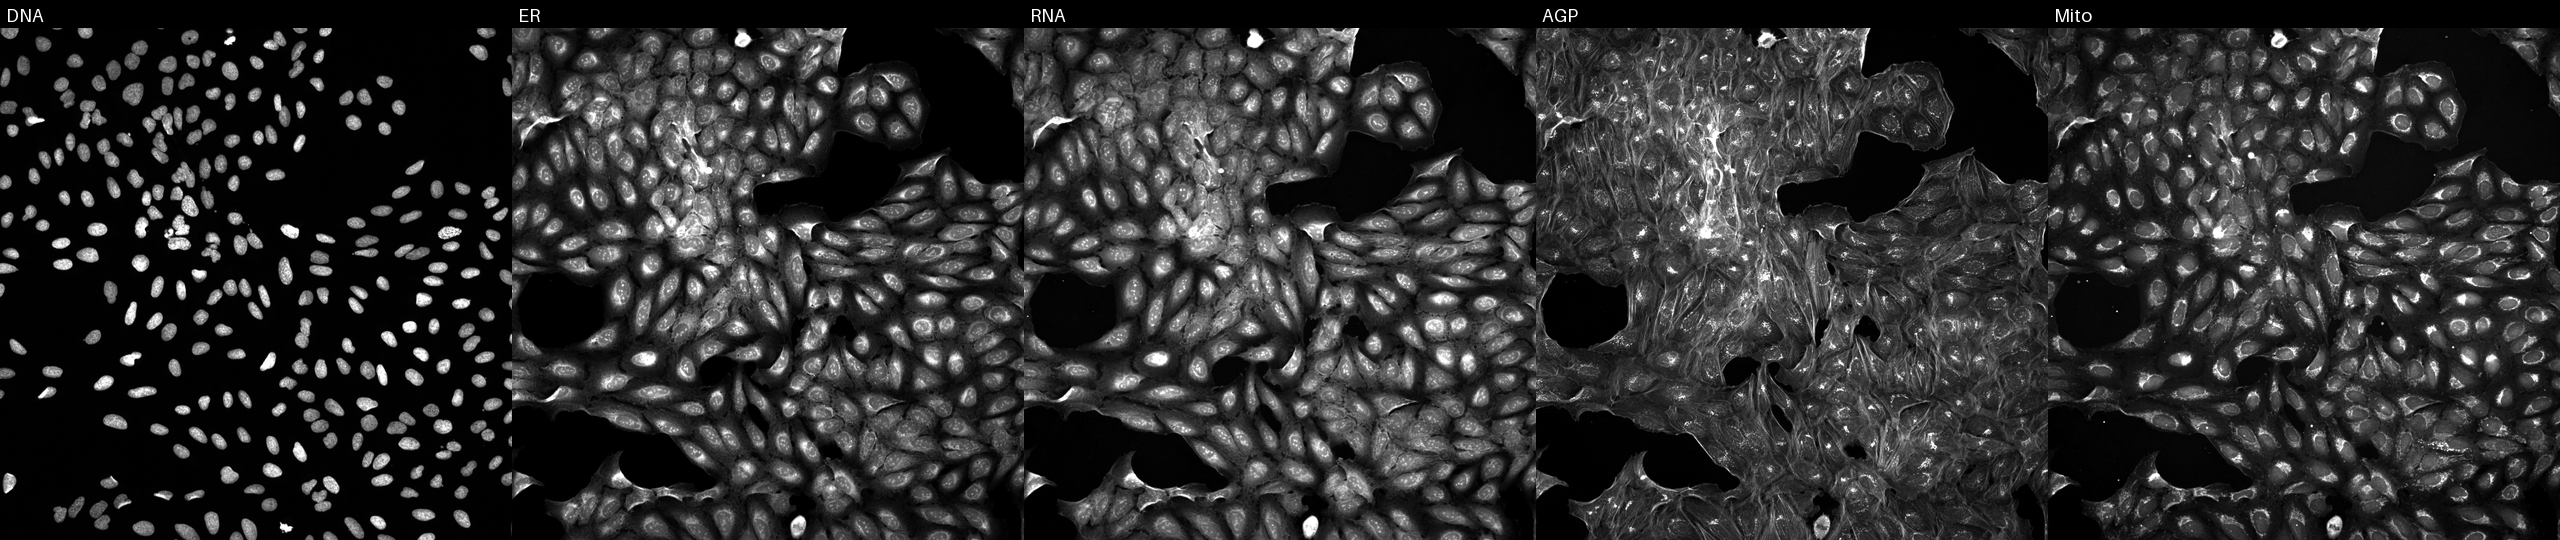
U2OS cells, Cell Painting assay, treated with DMSO vehicle only (negative control). From left to right: DNA (nuclei); ER (endoplasmic reticulum); RNA (nucleoli and cytoplasmic RNA); AGP (actin cytoskeleton, Golgi, and plasma membrane); Mito (mitochondria). Each panel is percentile-stretched 16-bit fluorescence.